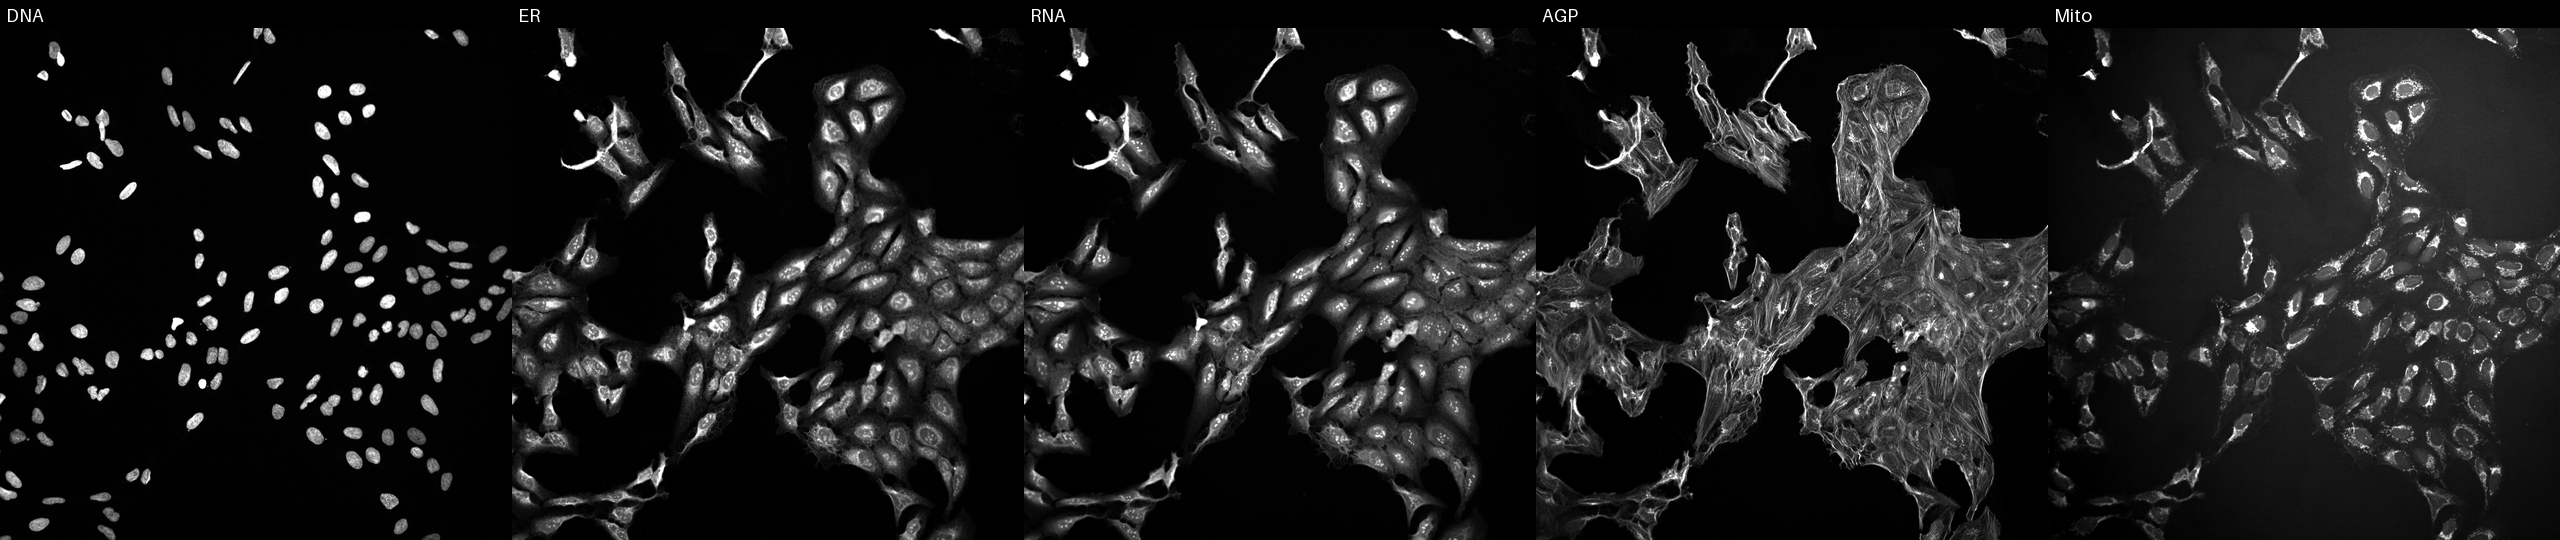
Panels show, left to right, DNA (nuclei); ER (endoplasmic reticulum); RNA (nucleoli and cytoplasmic RNA); AGP (actin cytoskeleton, Golgi, and plasma membrane); Mito (mitochondria). U2OS osteosarcoma cells perturbed with a small-molecule compound. Cell Painting assay, JUMP-CP dataset.